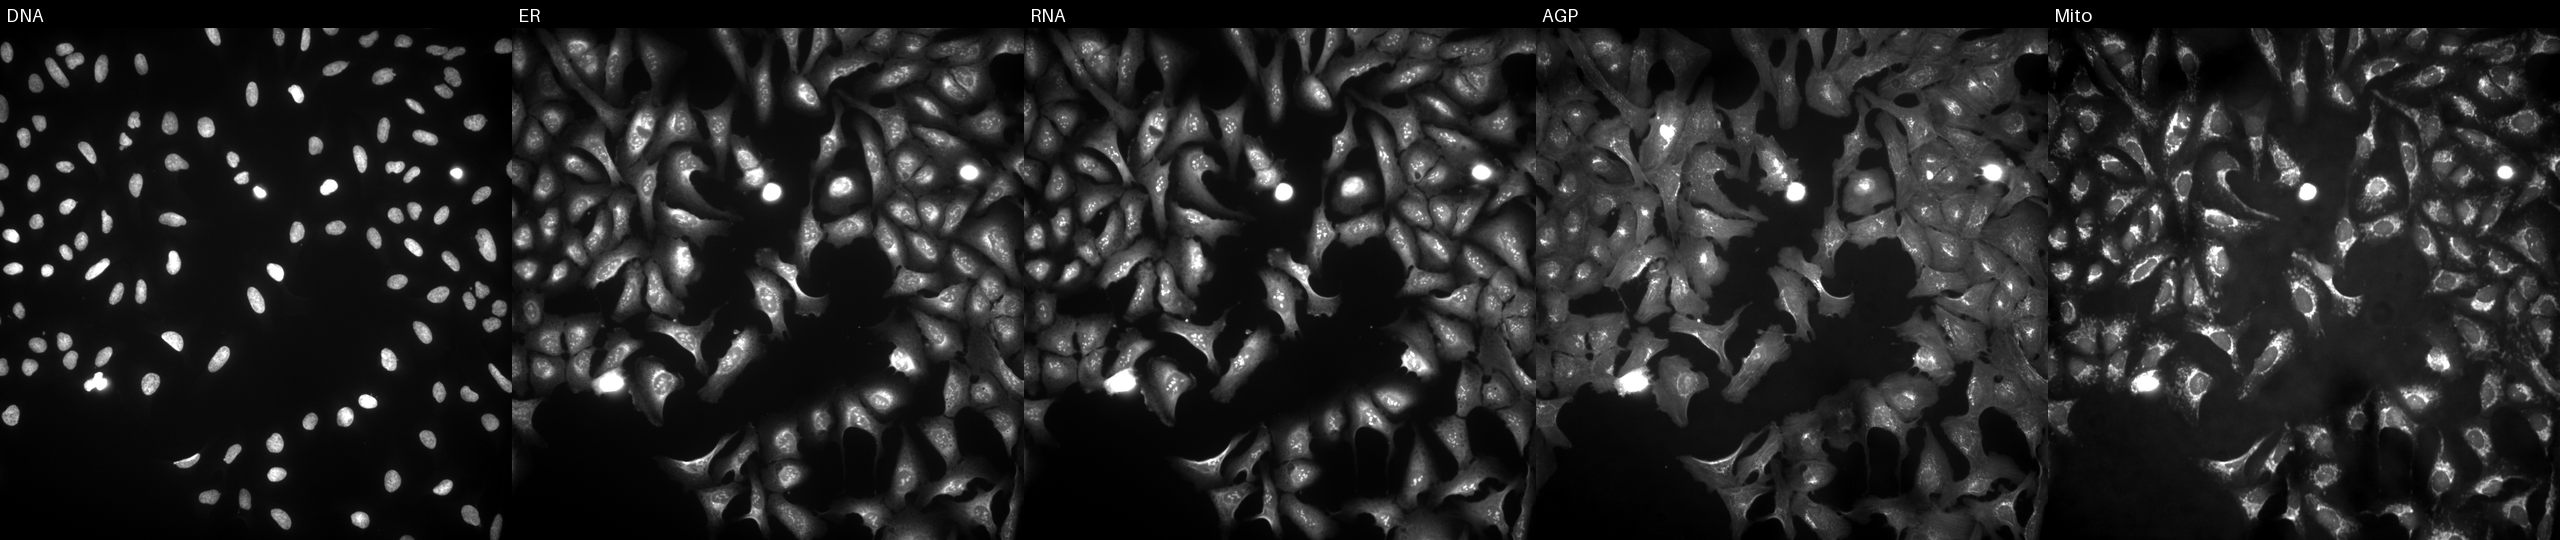
This image strip shows the five Cell Painting channels for a single field of U2OS cells transduced with an ORF construct for SNRNP35 (JUMP id JCP2022_902444). The five panels, left to right, show Hoechst 33342, concanavalin A, SYTO 14, phalloidin and WGA, MitoTracker.